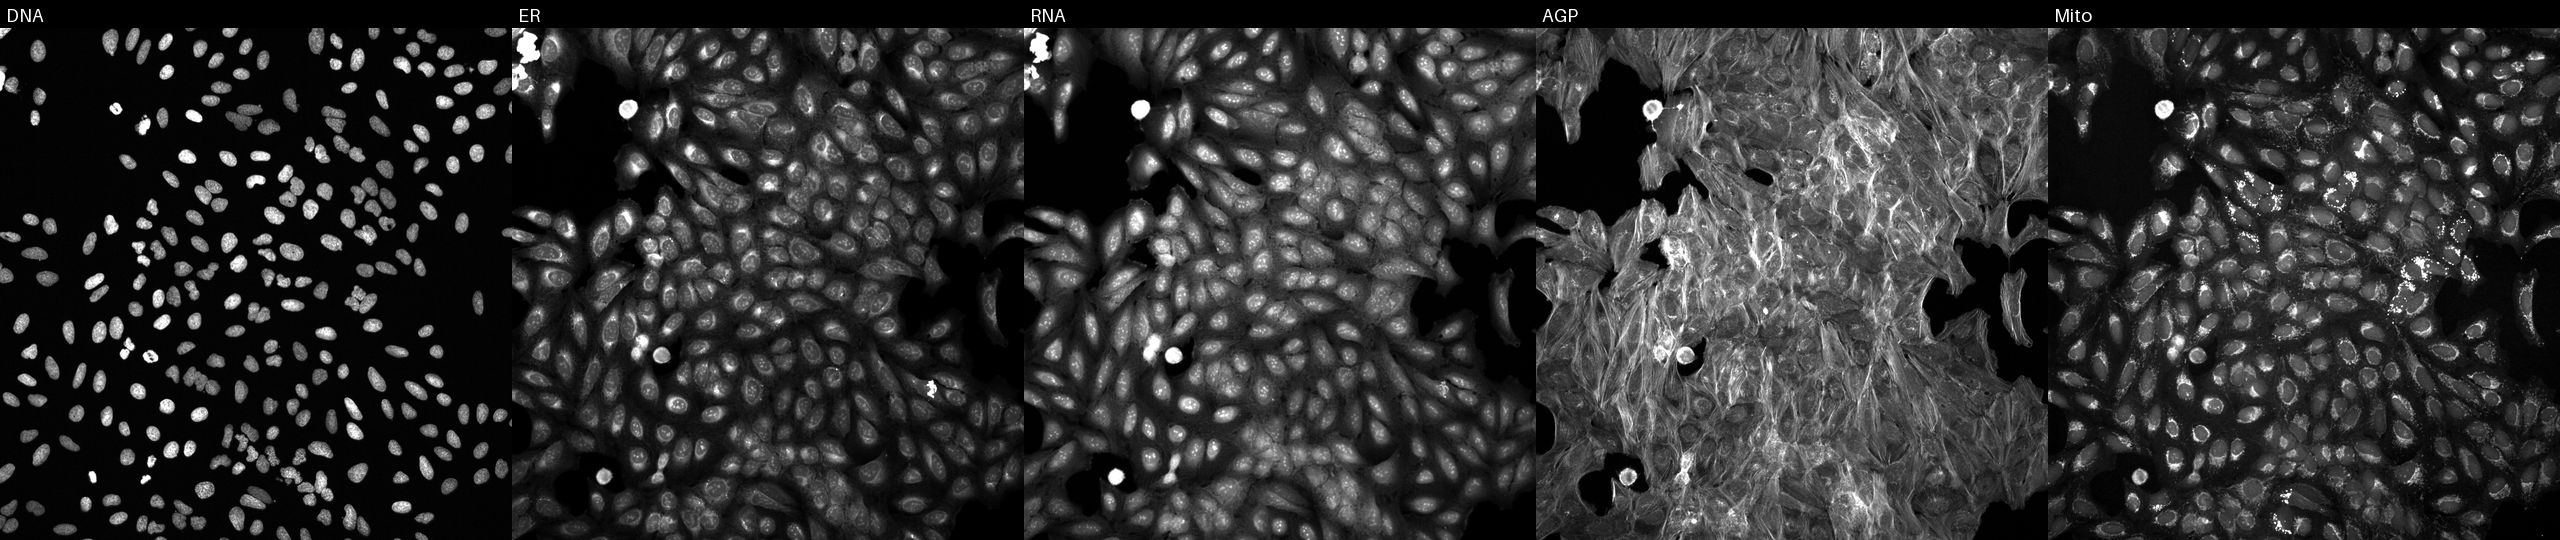
From left to right: Hoechst 33342, concanavalin A, SYTO 14, phalloidin and WGA, MitoTracker. U2OS osteosarcoma cells exposed to a small-molecule compound. Cell Painting assay, JUMP-CP dataset. Source 6, plate 110000293093, well N14.